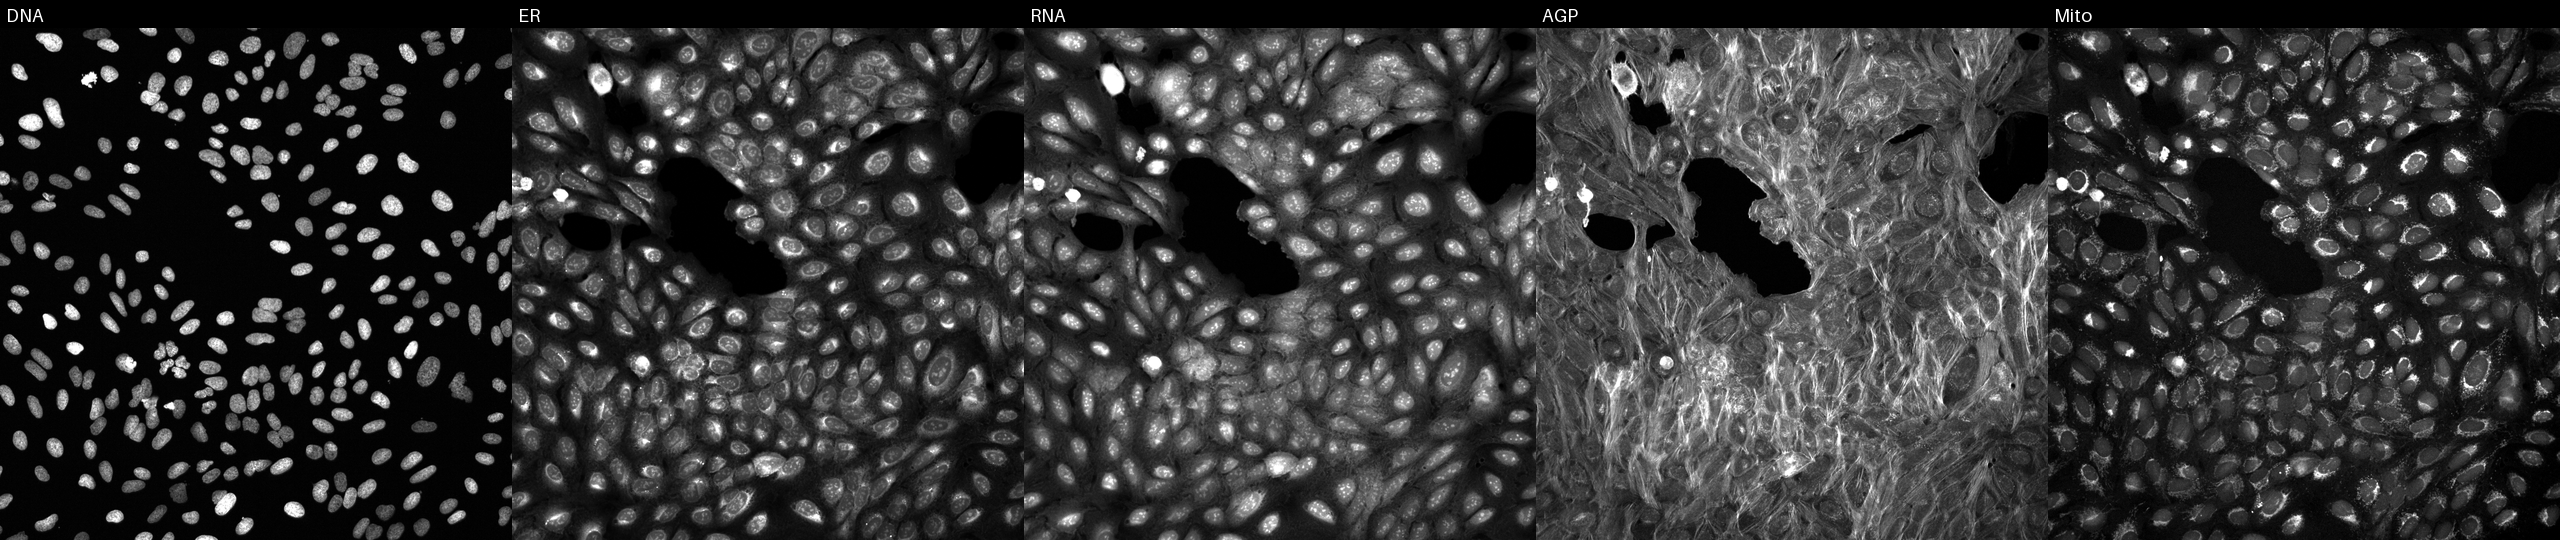
Five-channel Cell Painting image of U2OS cells exposed to DMSO alone as a negative control. Channels (left→right): Hoechst 33342, concanavalin A, SYTO 14, phalloidin and WGA, MitoTracker.